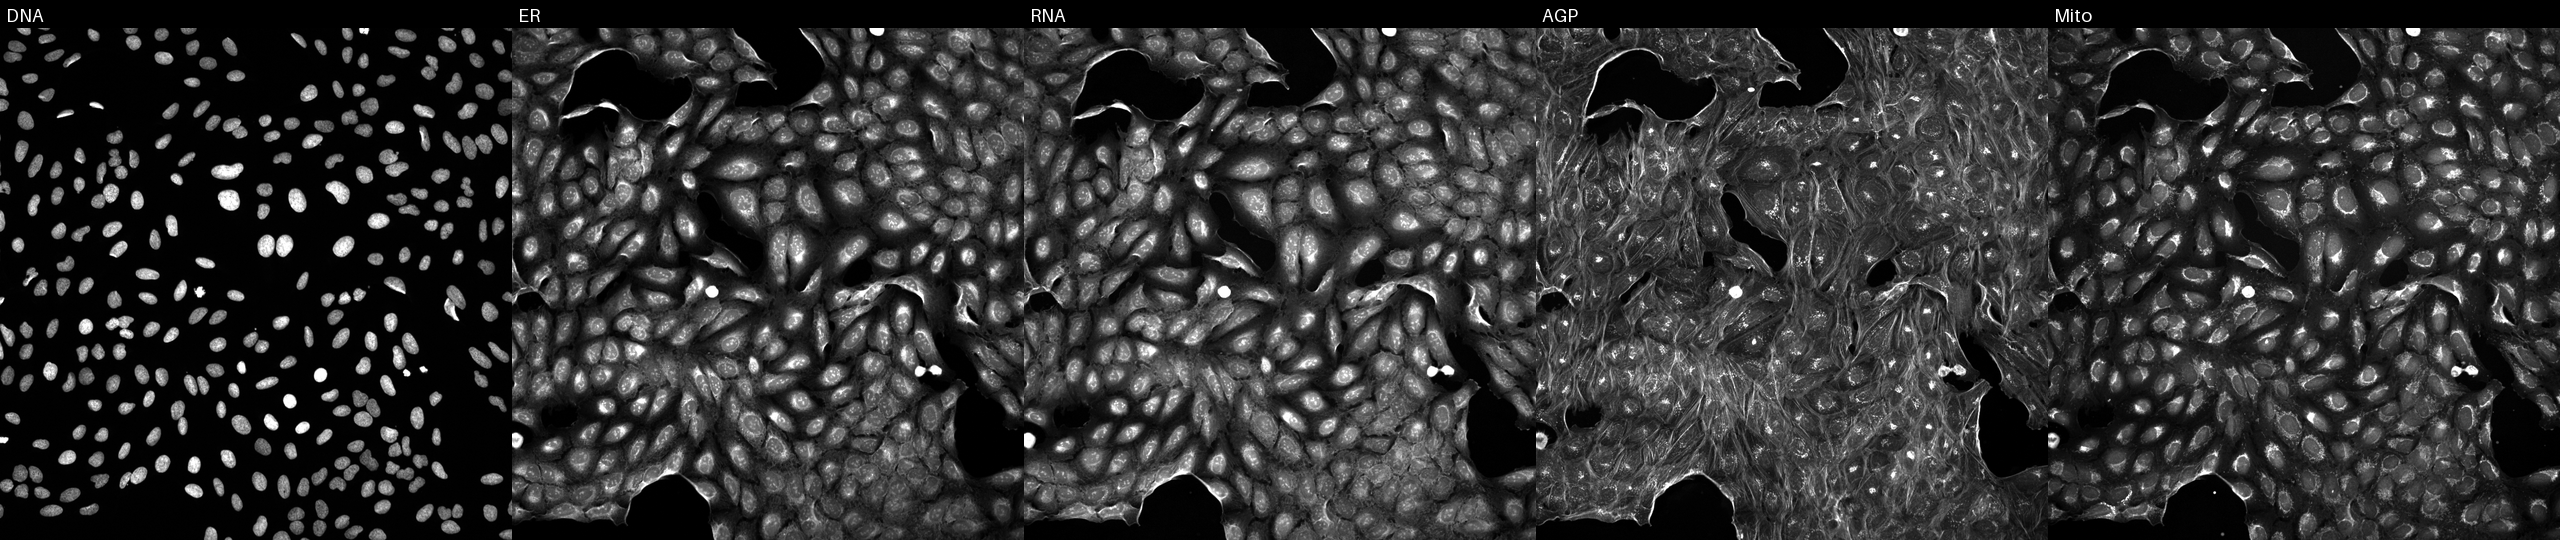
JUMP Cell Painting — TARGET2 plate. U2OS cells perturbed with a small-molecule compound (InChIKey ZNNLBTZKUZBEKO-UHFFFAOYSA-N). The five panels, left to right, show DNA, ER, RNA, AGP, and Mito.